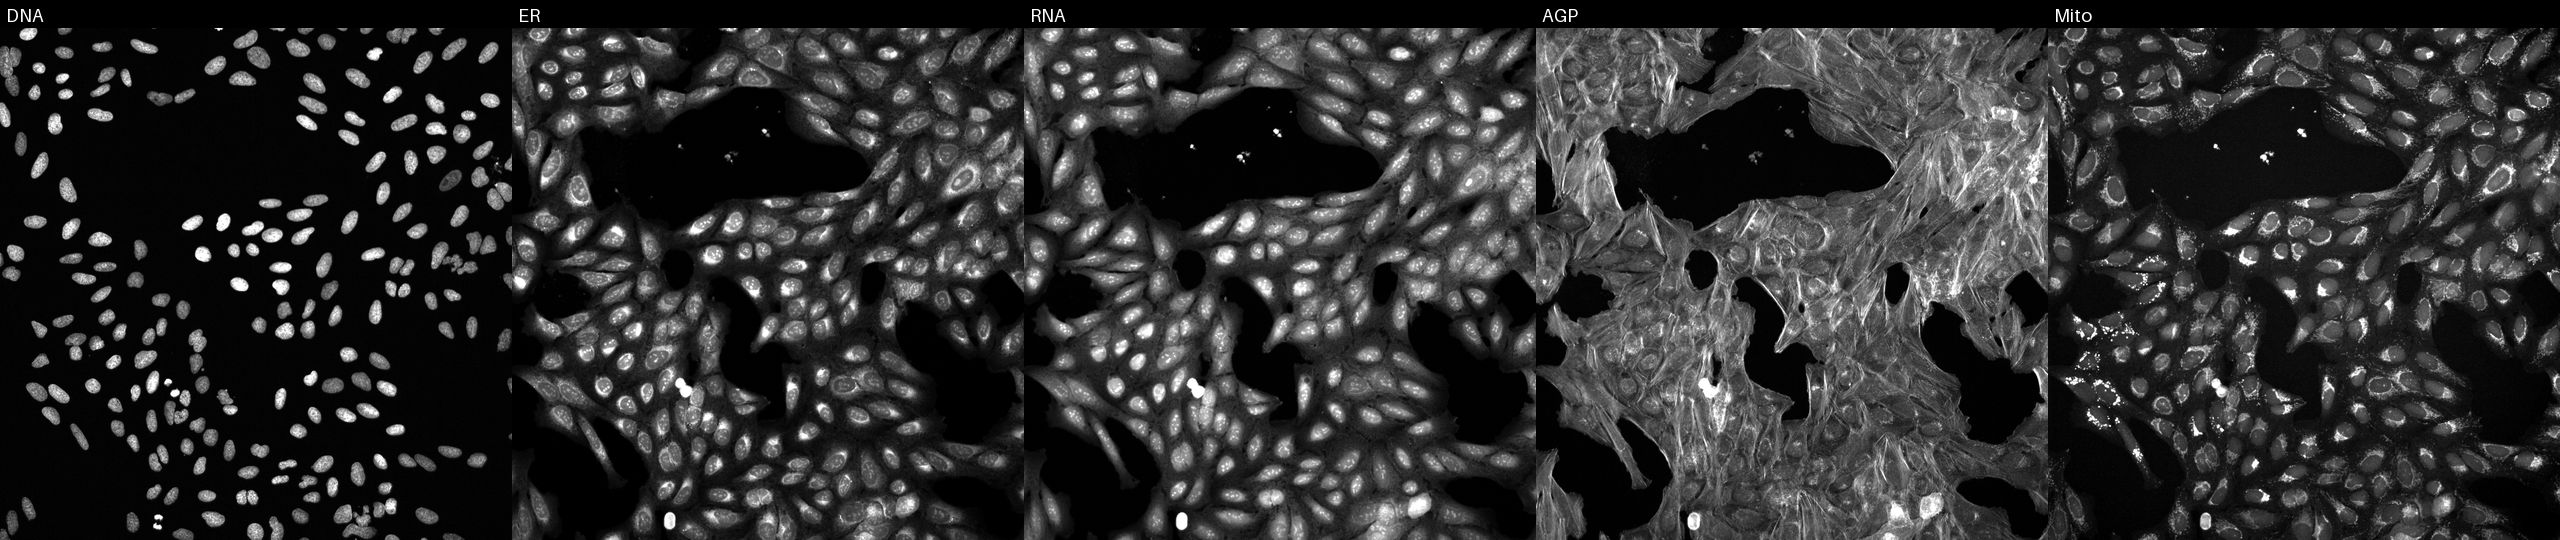
Five-channel Cell Painting image of U2OS cells exposed to a small-molecule compound (JUMP id JCP2022_105119). From left to right: DNA, ER, RNA, AGP, and Mito. Source 6, plate 110000293083, well K04.